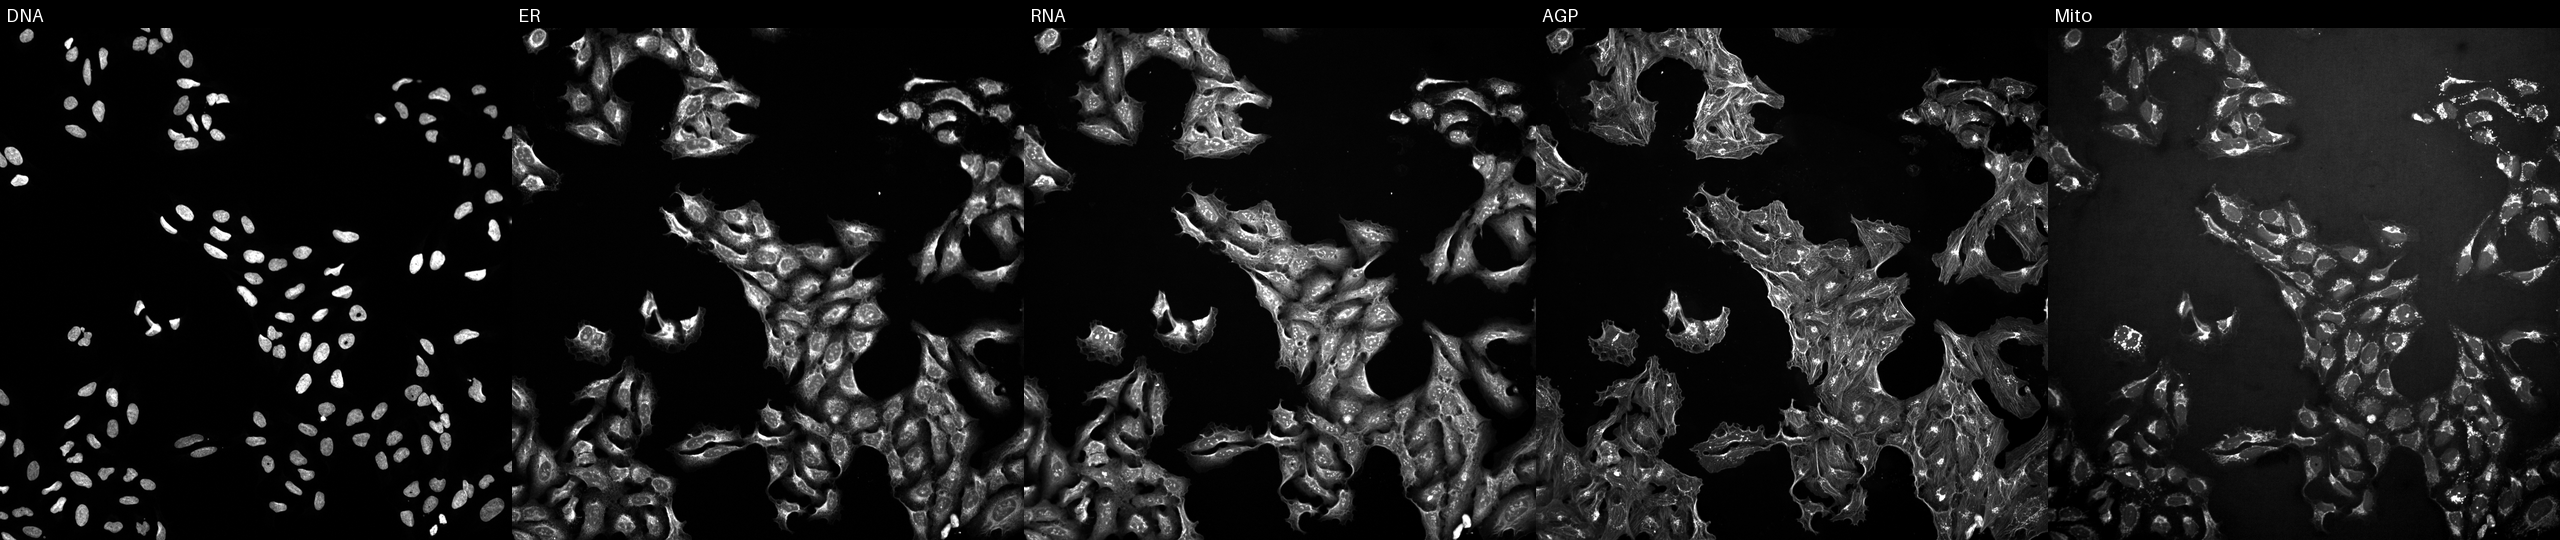
Five-channel Cell Painting image of U2OS cells treated with NVS-PAK1-1 (positive-control compound) (JUMP id JCP2022_064022). From left to right: DNA, ER, RNA, AGP, and Mito.